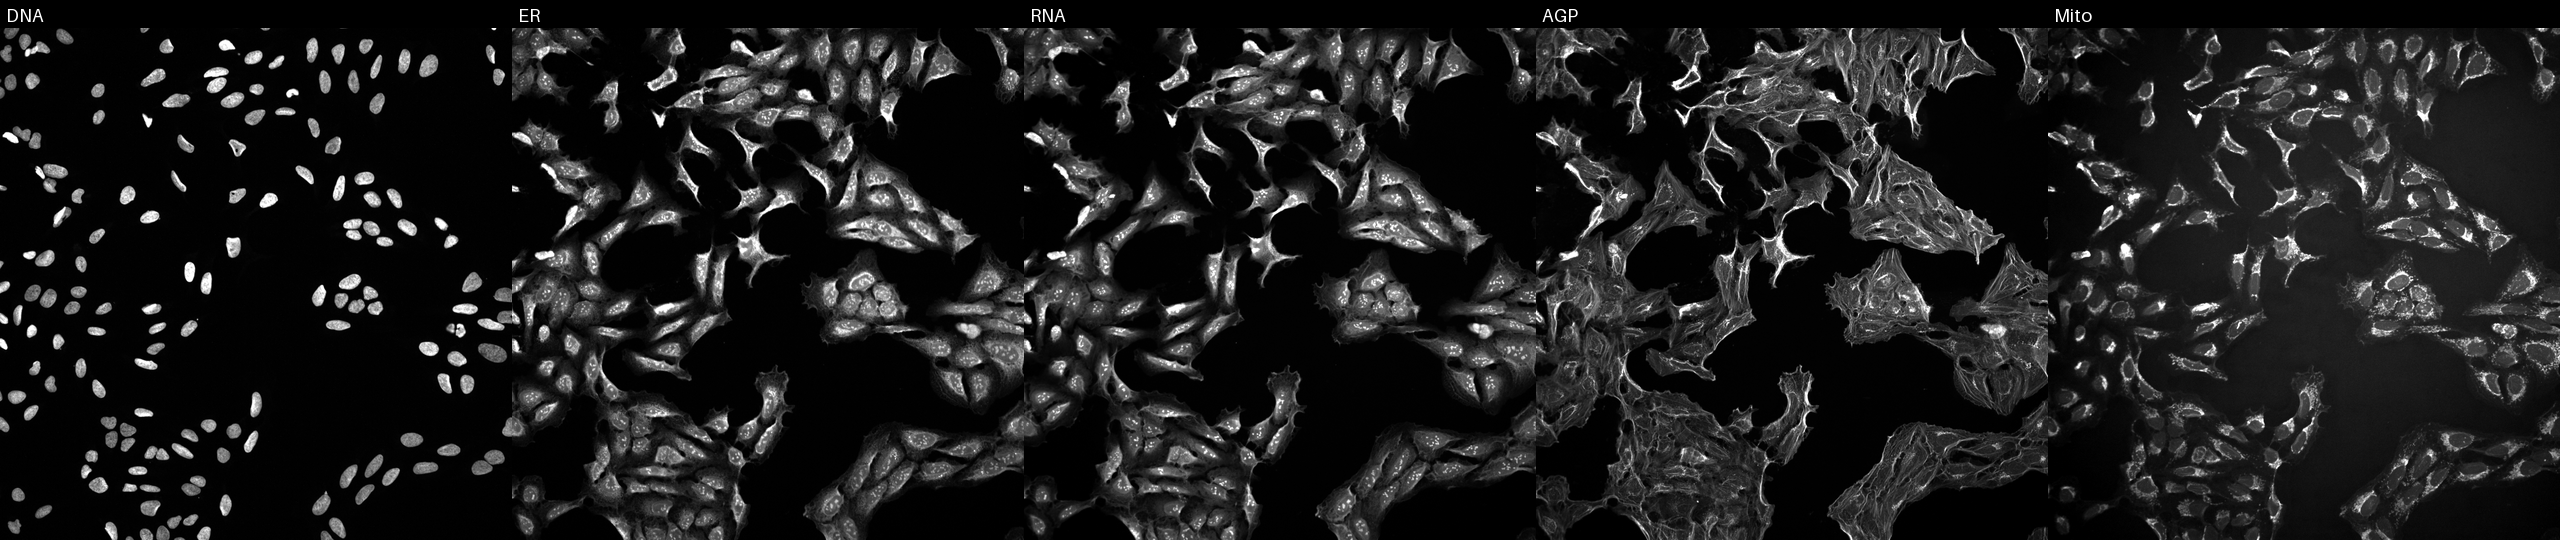
Panels show, left to right, DNA, ER, RNA, AGP, and Mito. U2OS osteosarcoma cells exposed to a small-molecule compound (InChIKey ONIBWKKTOPOVIA-UHFFFAOYSA-N). Cell Painting assay, JUMP-CP dataset. Source 10, plate Dest210726-160150, well M02.